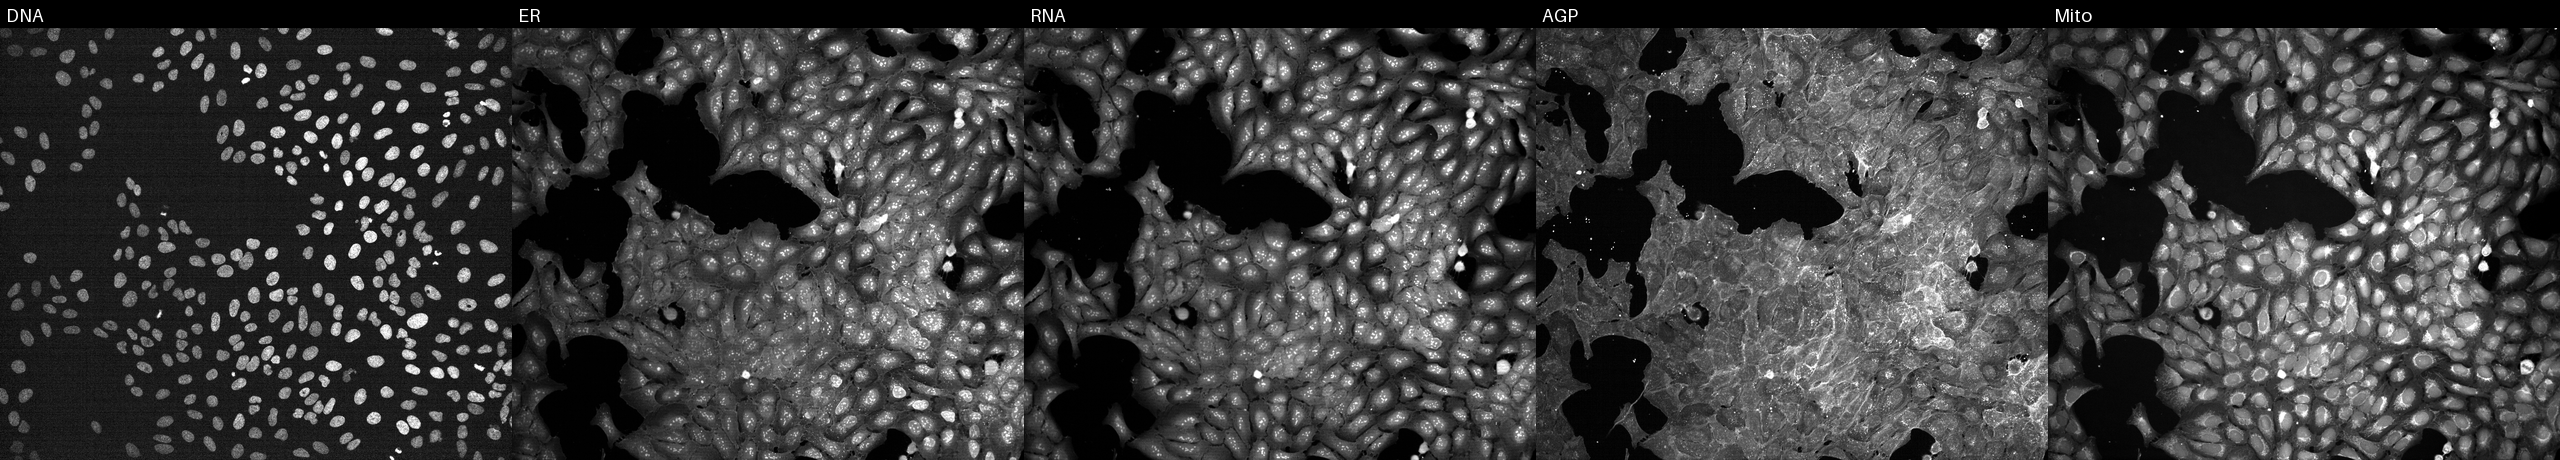
High-content fluorescence microscopy (Cell Painting). Cell line: U2OS. Perturbation: exposed to a small-molecule compound (InChIKey VDQLKIBLTMPAHI-UHFFFAOYSA-N). The five panels, left to right, show DNA, ER, RNA, AGP, and Mito. Source 7, plate CP1-SC1-25, well B03.